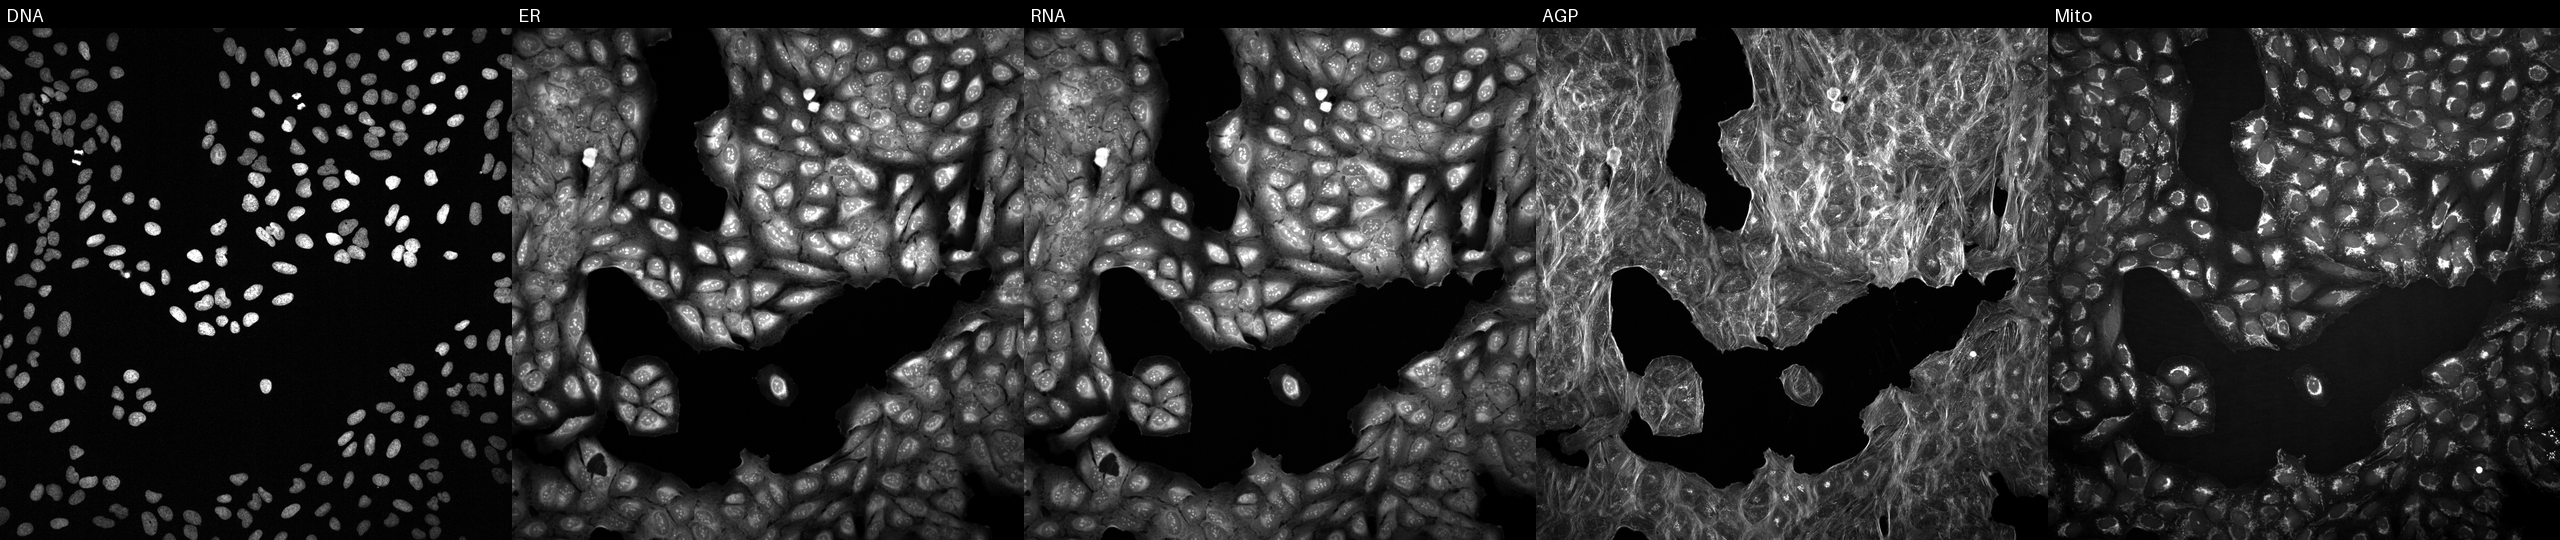
Channels (left→right): Hoechst 33342, concanavalin A, SYTO 14, phalloidin and WGA, MitoTracker. U2OS osteosarcoma cells with an unidentified perturbation (not annotated in JUMP metadata). Cell Painting assay, JUMP-CP dataset.